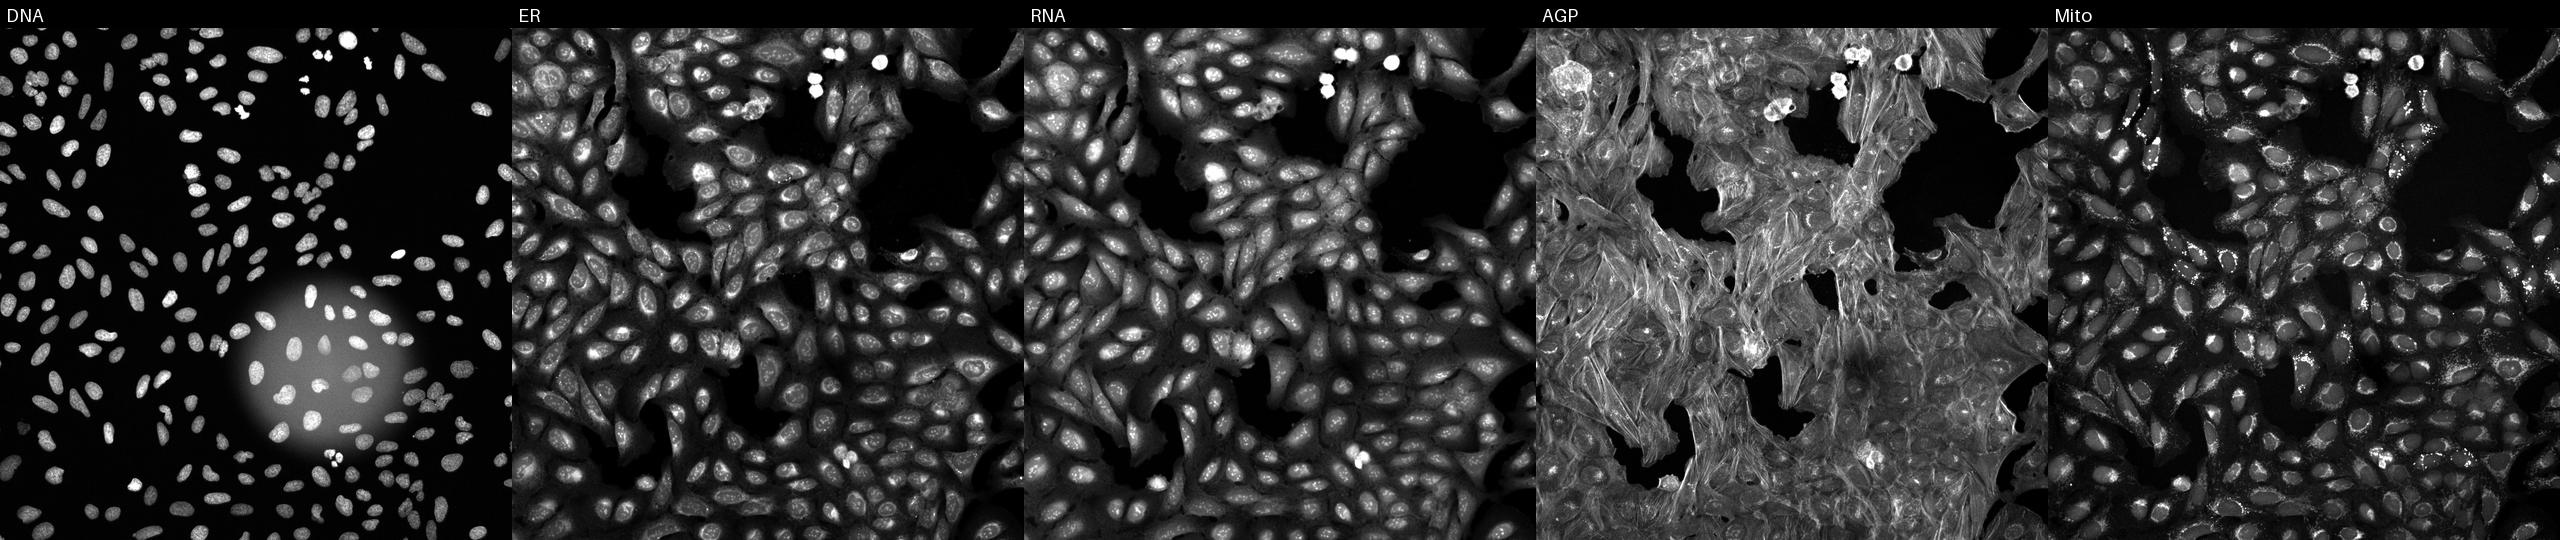
This image strip shows the five Cell Painting channels for a single field of U2OS cells treated with TC-S-7004 (positive-control compound). Channels (left→right): Hoechst 33342, concanavalin A, SYTO 14, phalloidin and WGA, MitoTracker.